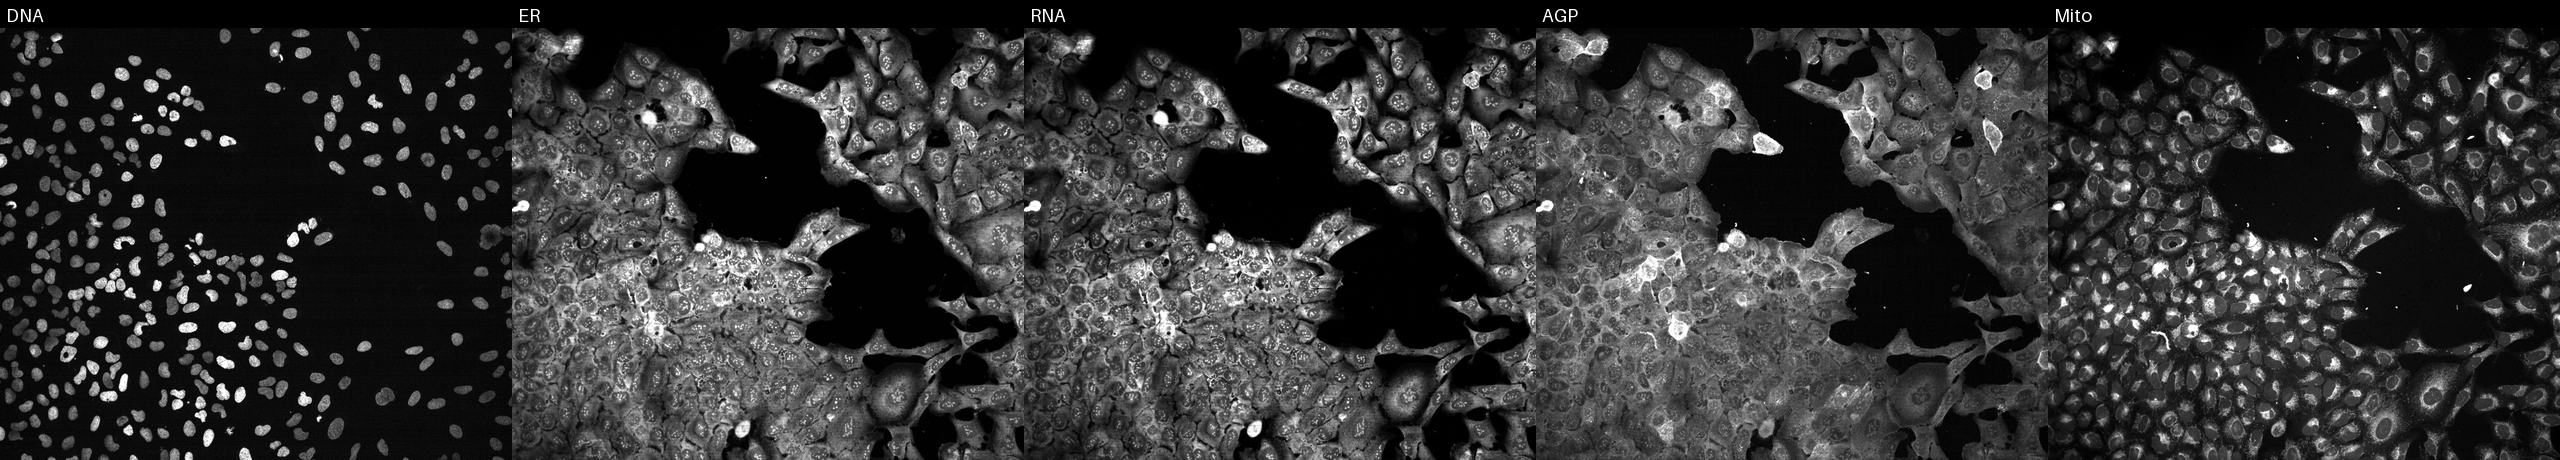
This image strip shows the five Cell Painting channels for a single field of U2OS cells CRISPR-edited to disrupt TP53I3. Panels show, left to right, Hoechst 33342, concanavalin A, SYTO 14, phalloidin and WGA, MitoTracker. Source 13, plate CP-CC9-R3-01, well H17.